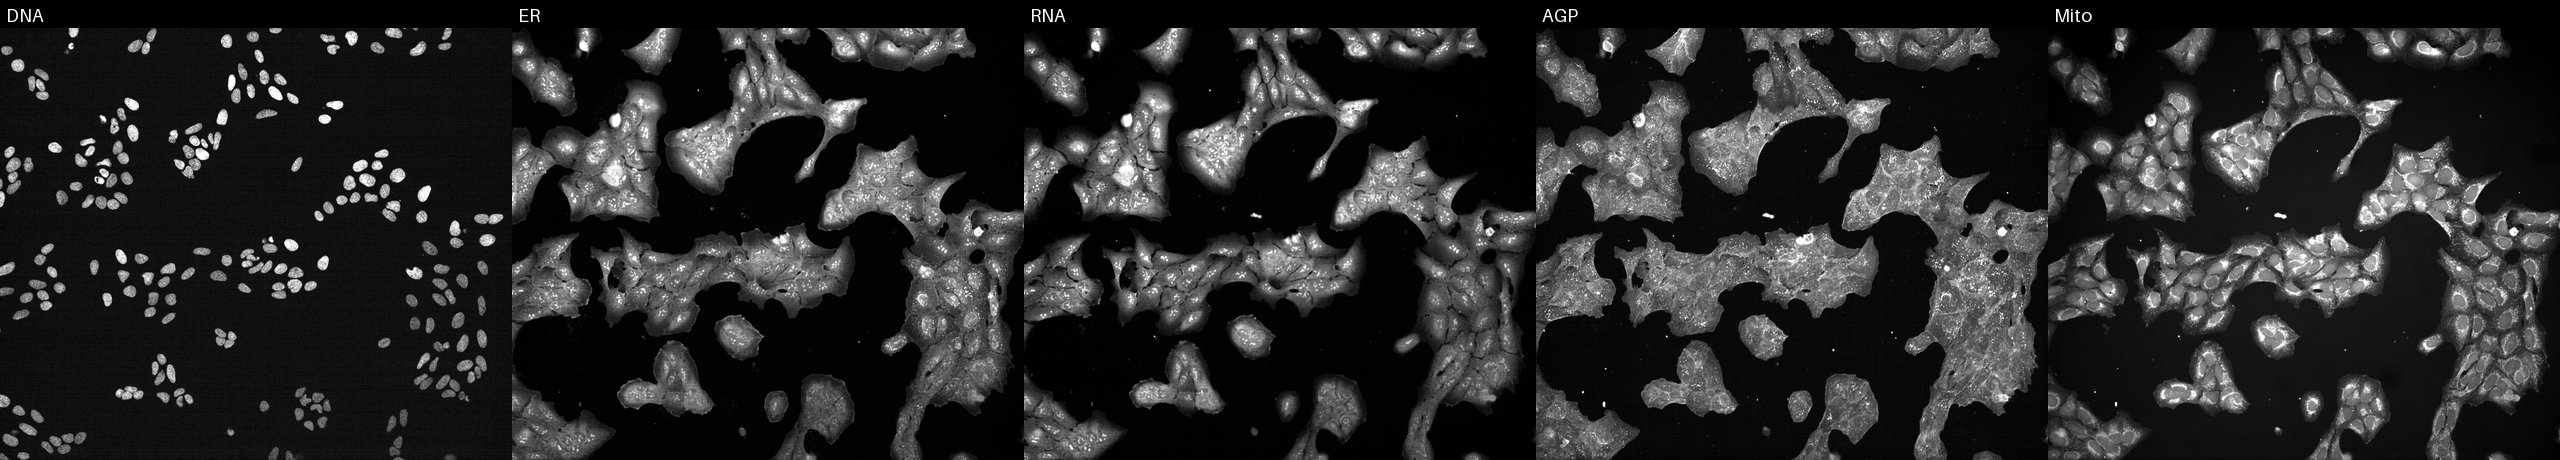
U2OS cells, Cell Painting assay, exposed to a small-molecule compound (InChIKey DHMTURDWPRKSOA-UHFFFAOYSA-N) (JUMP id JCP2022_015955). Panels show, left to right, DNA (nuclei); ER (endoplasmic reticulum); RNA (nucleoli and cytoplasmic RNA); AGP (actin cytoskeleton, Golgi, and plasma membrane); Mito (mitochondria). Each panel is percentile-stretched 16-bit fluorescence.